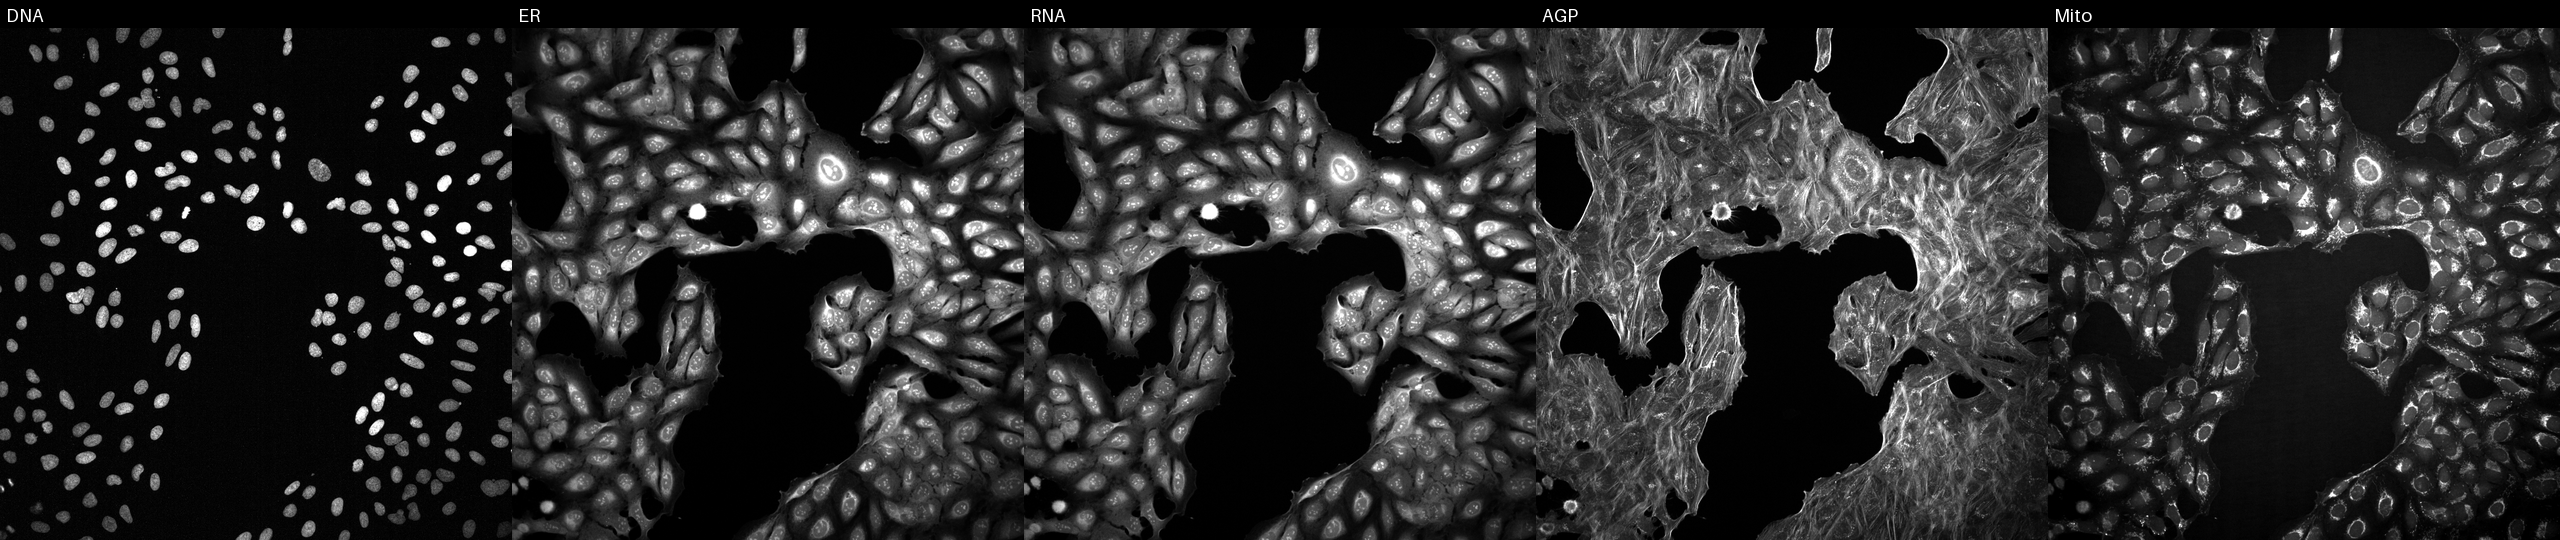
Panels show, left to right, DNA (nuclei); ER (endoplasmic reticulum); RNA (nucleoli and cytoplasmic RNA); AGP (actin cytoskeleton, Golgi, and plasma membrane); Mito (mitochondria). U2OS osteosarcoma cells treated with DMSO vehicle only (negative control). Cell Painting assay, JUMP-CP dataset.